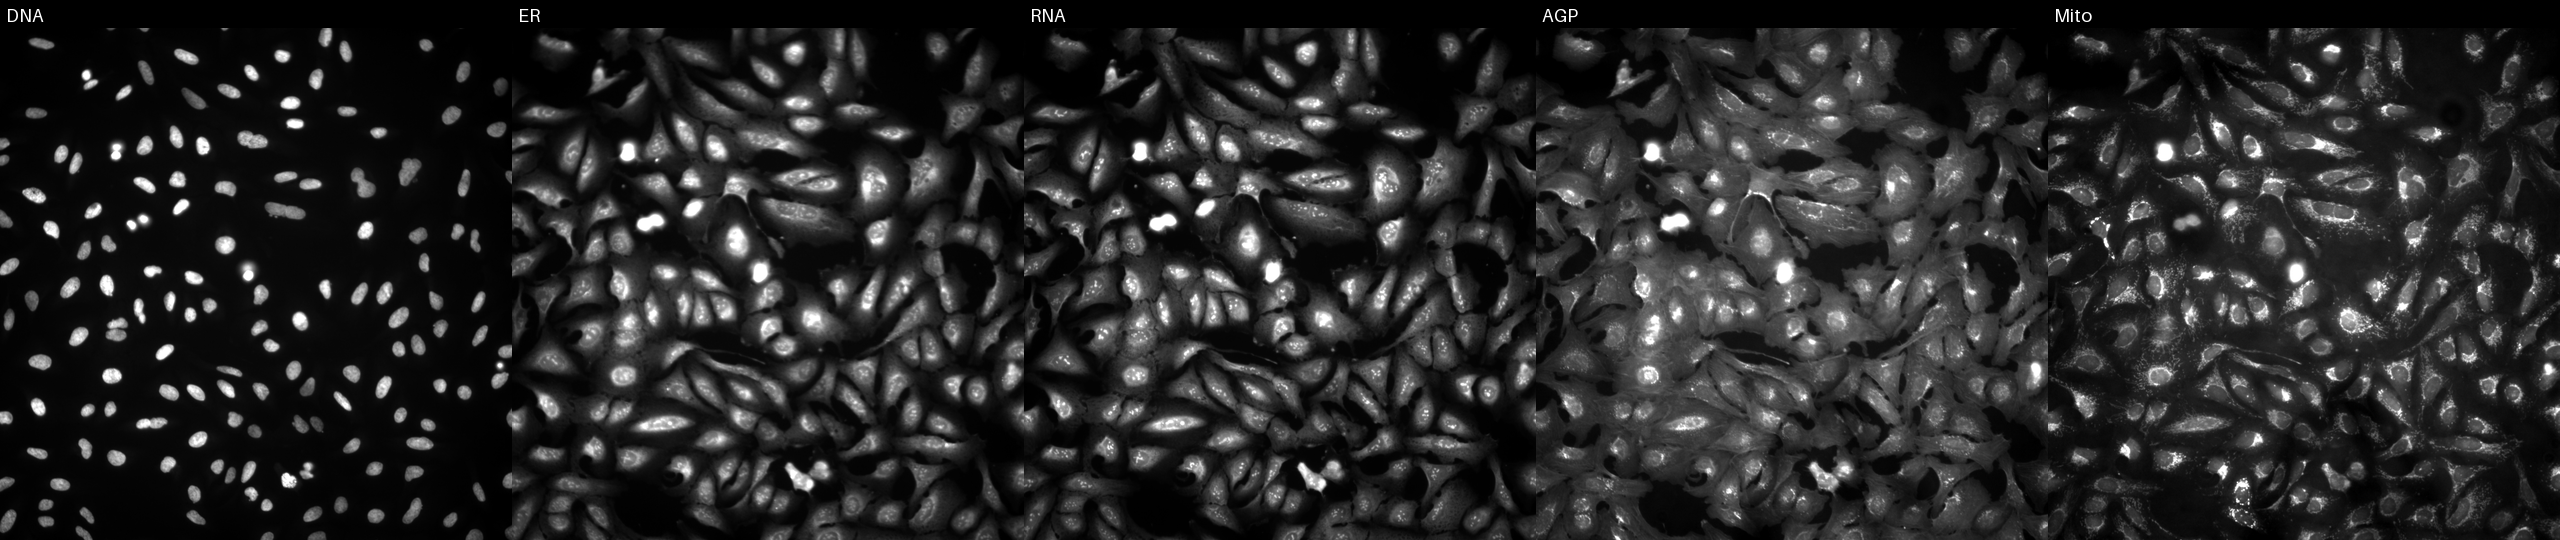
JUMP Cell Painting — ORF plate. U2OS cells with SLCO3A1 overexpressed (ORF). The five panels, left to right, show DNA, ER, RNA, AGP, and Mito. Source 4, plate BR00121543, well E08.